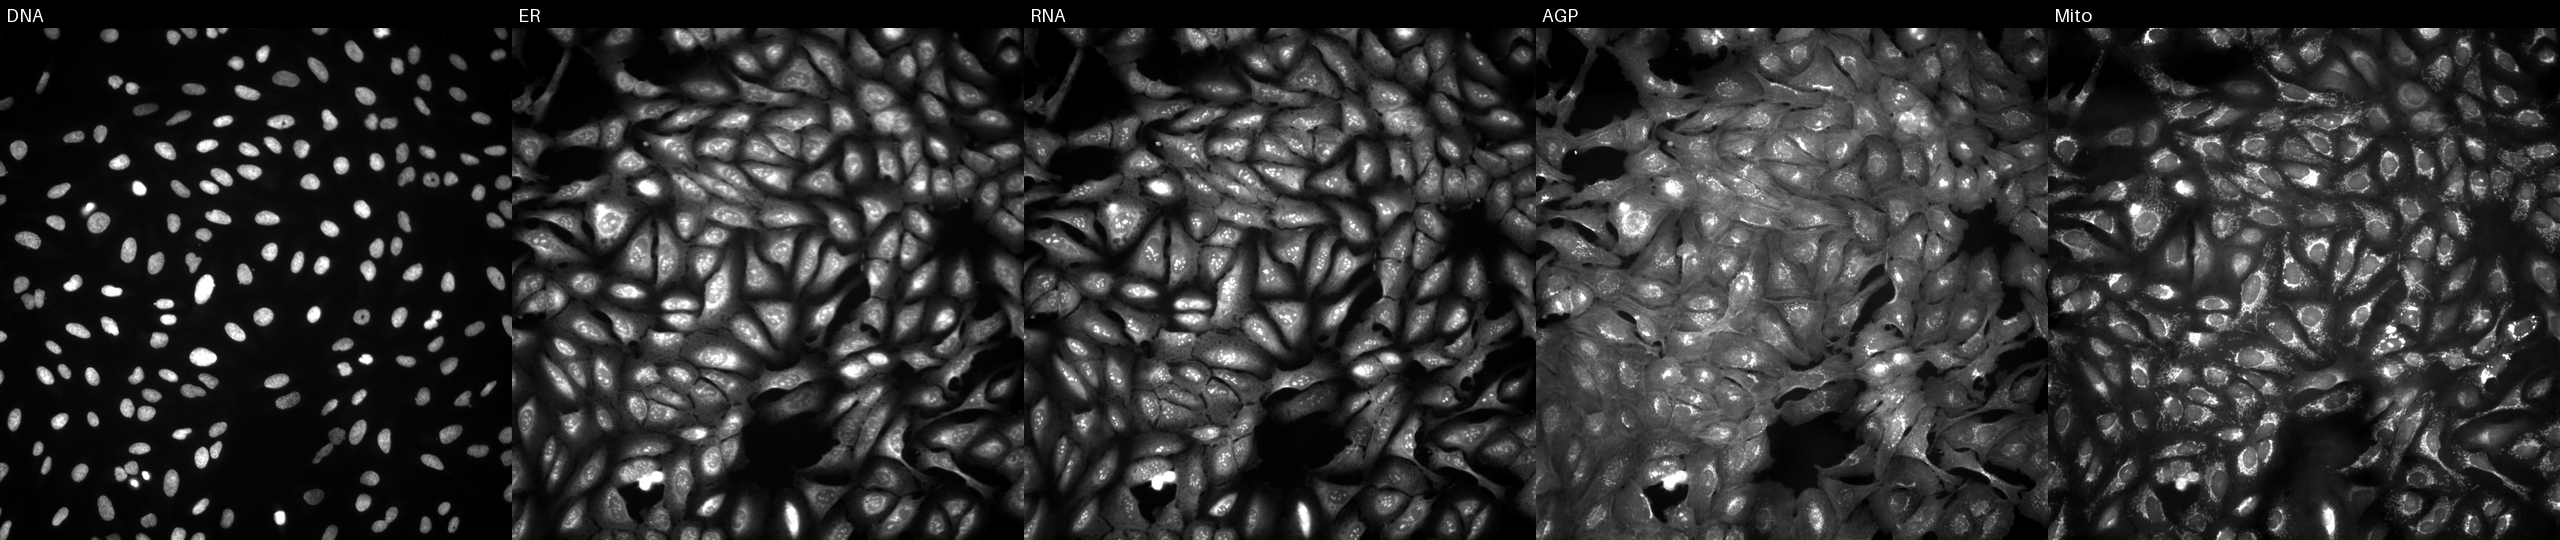
JUMP Cell Painting — ORF plate. U2OS cells overexpressing CLYBL via ORF transduction (JUMP id JCP2022_909120). The five panels, left to right, show Hoechst 33342, concanavalin A, SYTO 14, phalloidin and WGA, MitoTracker.